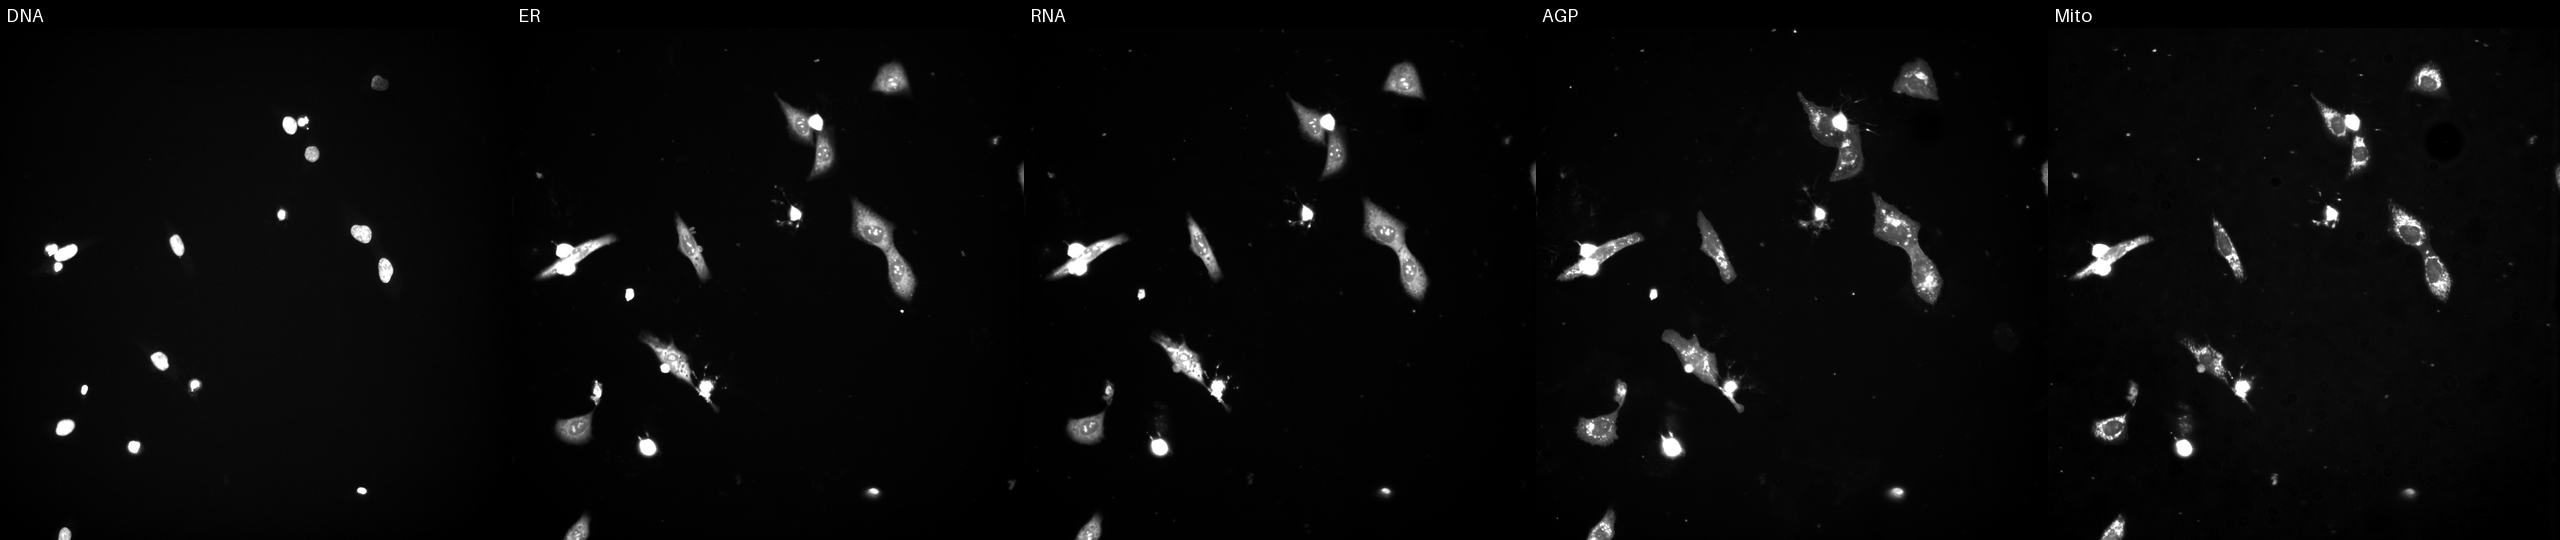
High-content fluorescence microscopy (Cell Painting). Cell line: U2OS. Perturbation: perturbed with a small-molecule compound (InChIKey BBDGBGOVJPEFBT-UHFFFAOYSA-N). Channels (left→right): Hoechst 33342, concanavalin A, SYTO 14, phalloidin and WGA, MitoTracker. Source 3, plate JCPQC052, well I01.